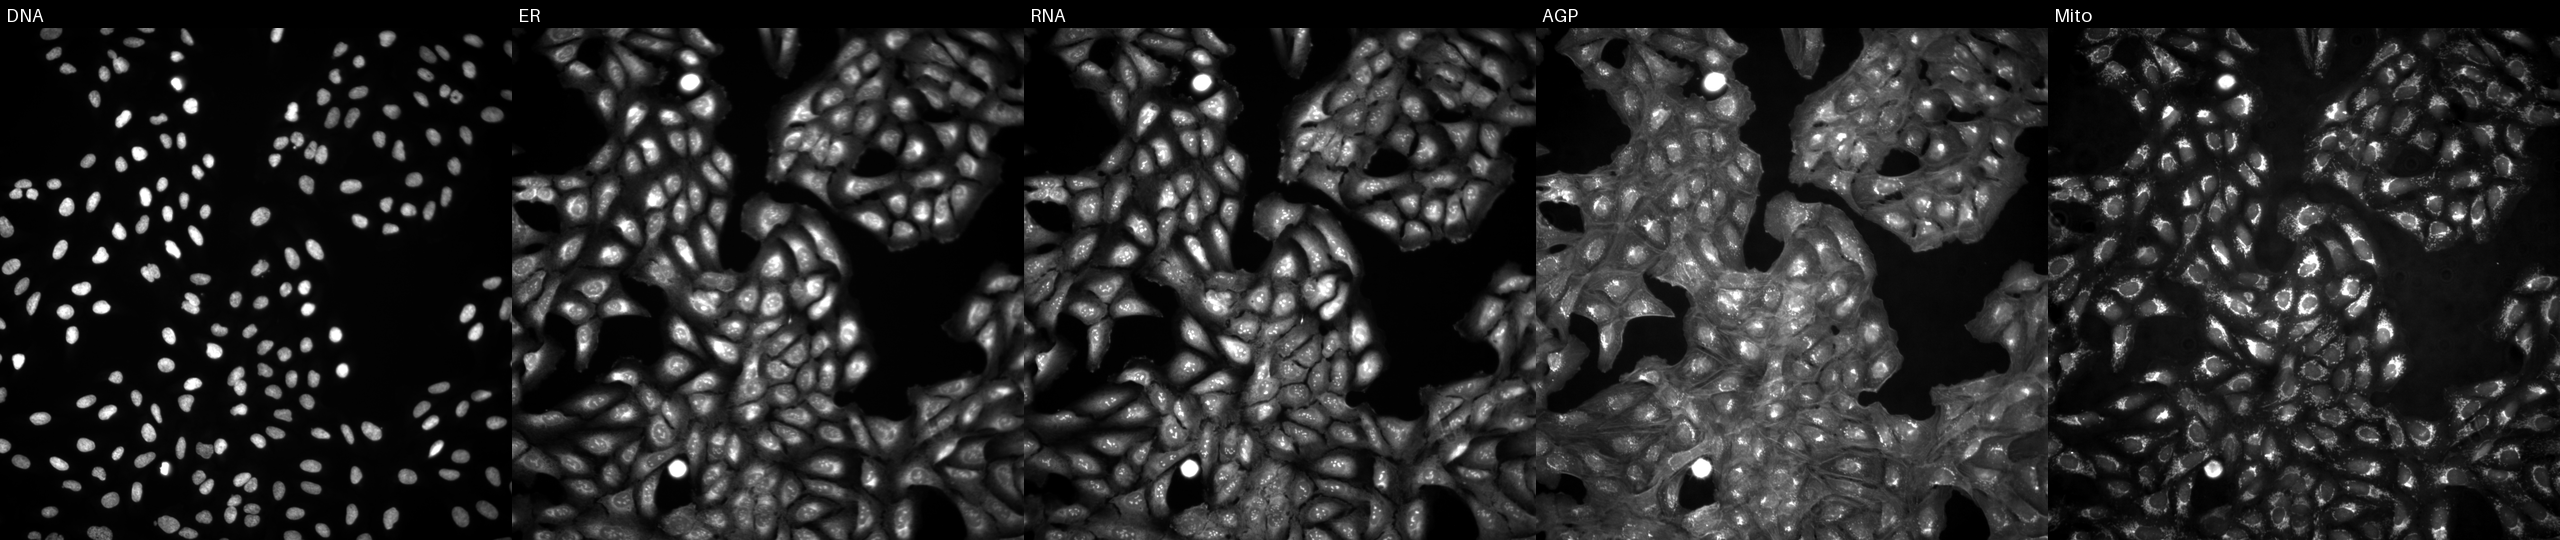
U2OS cells, Cell Painting assay, untreated (empty-well control) (JUMP id JCP2022_999999). From left to right: DNA, ER, RNA, AGP, and Mito. Each panel is percentile-stretched 16-bit fluorescence. Source 4, plate BR00124793, well D18.